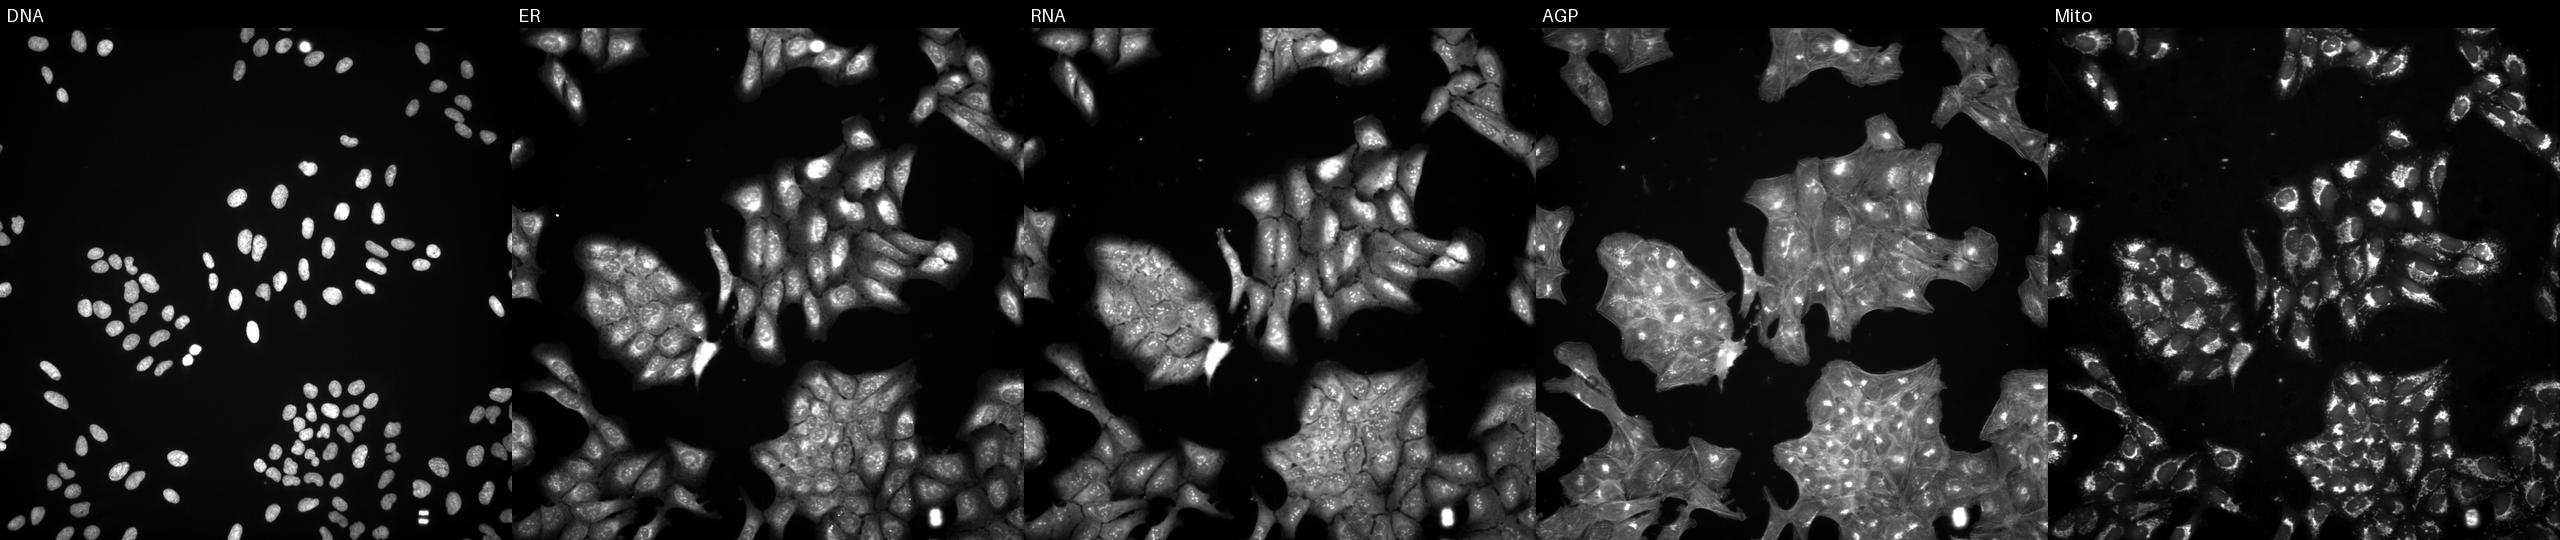
JUMP Cell Painting — COMPOUND plate. U2OS cells perturbed with a small-molecule compound. Panels show, left to right, Hoechst 33342, concanavalin A, SYTO 14, phalloidin and WGA, MitoTracker.